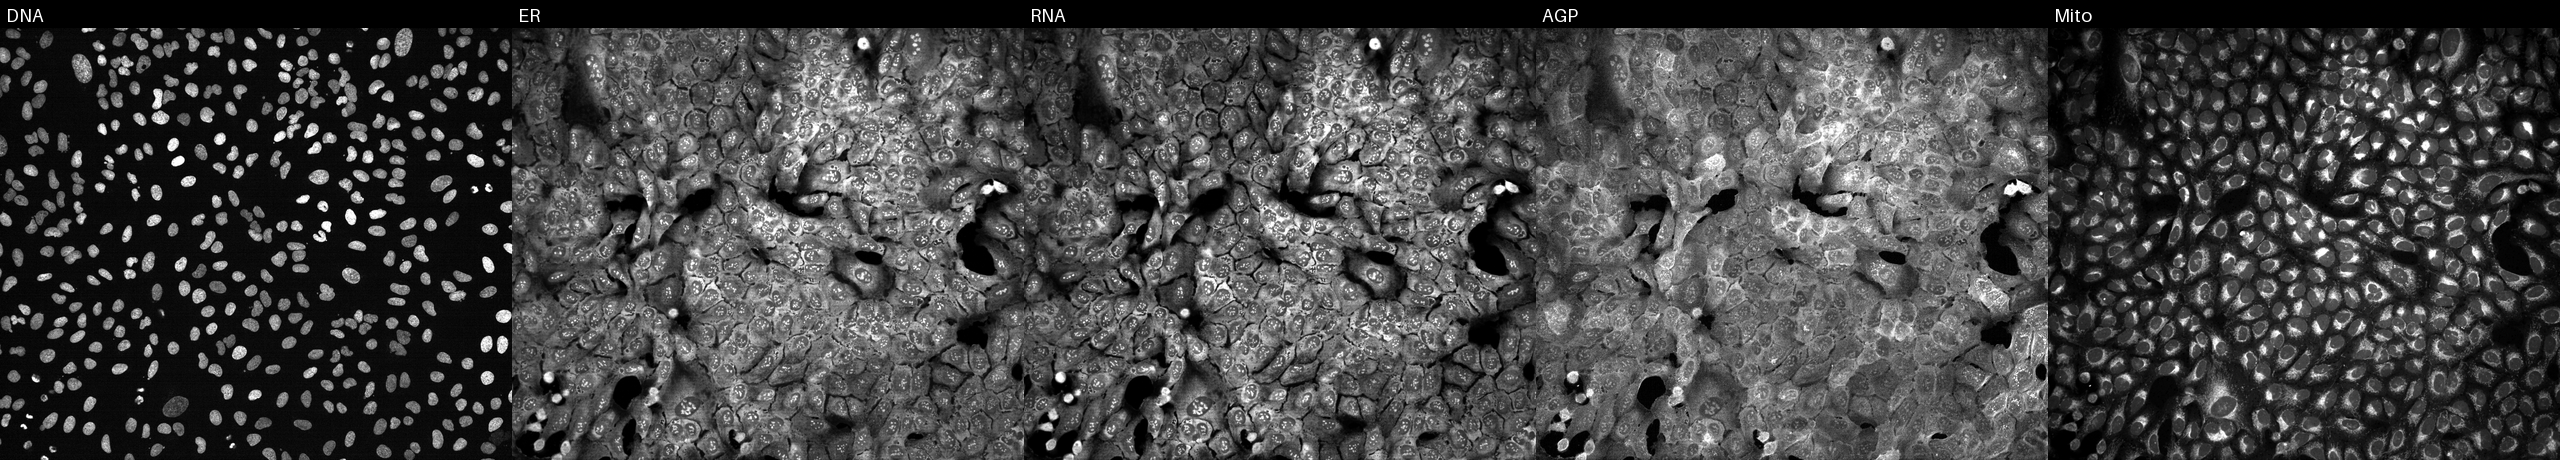
High-content fluorescence microscopy (Cell Painting). Cell line: U2OS. Perturbation: following CRISPR knockout of DROSHA. Panels show, left to right, Hoechst 33342, concanavalin A, SYTO 14, phalloidin and WGA, MitoTracker.